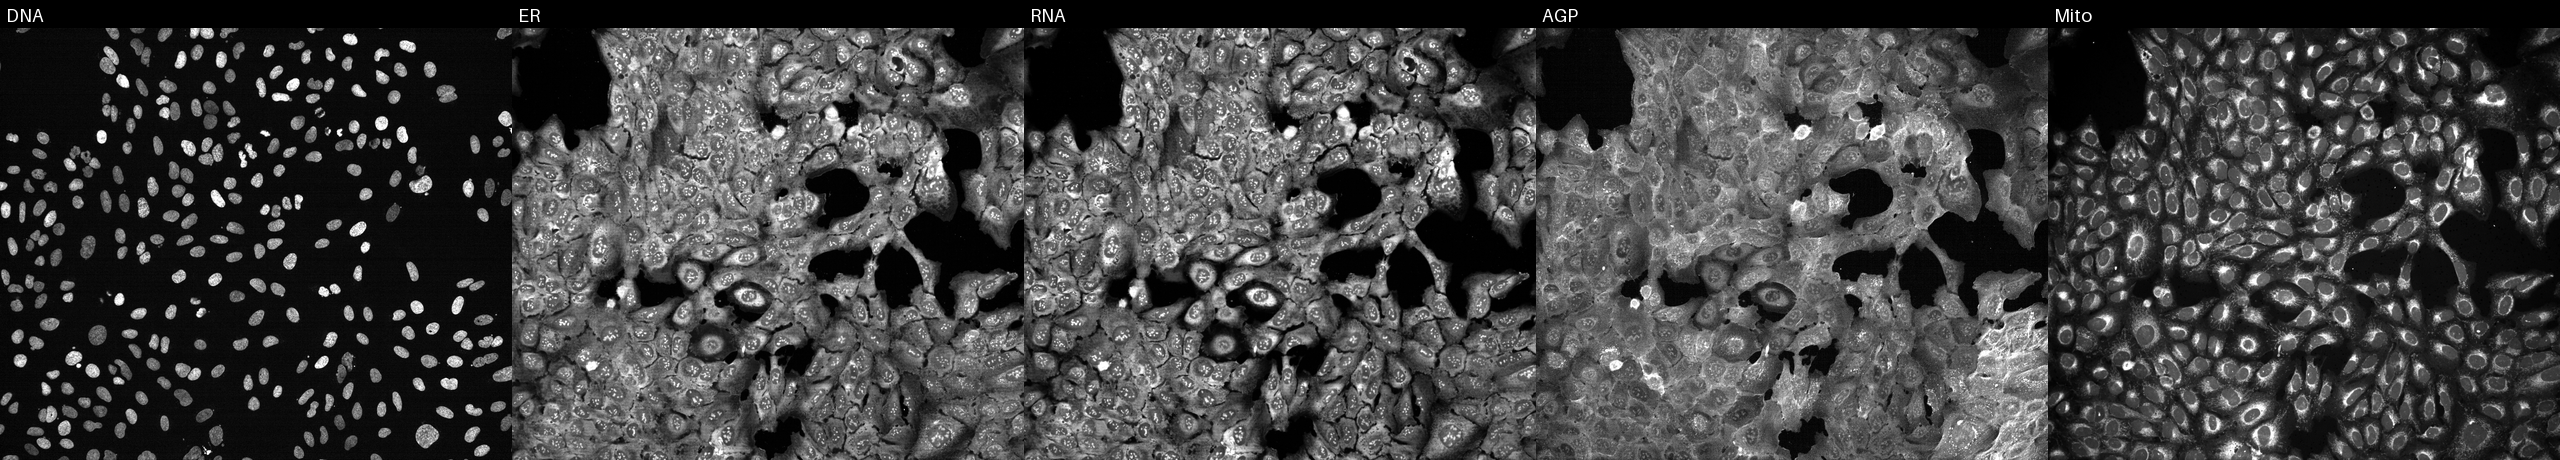
High-content fluorescence microscopy (Cell Painting). Cell line: U2OS. Perturbation: CRISPR-edited to disrupt OGDHL (JUMP id JCP2022_804779). Panels show, left to right, DNA, ER, RNA, AGP, and Mito.